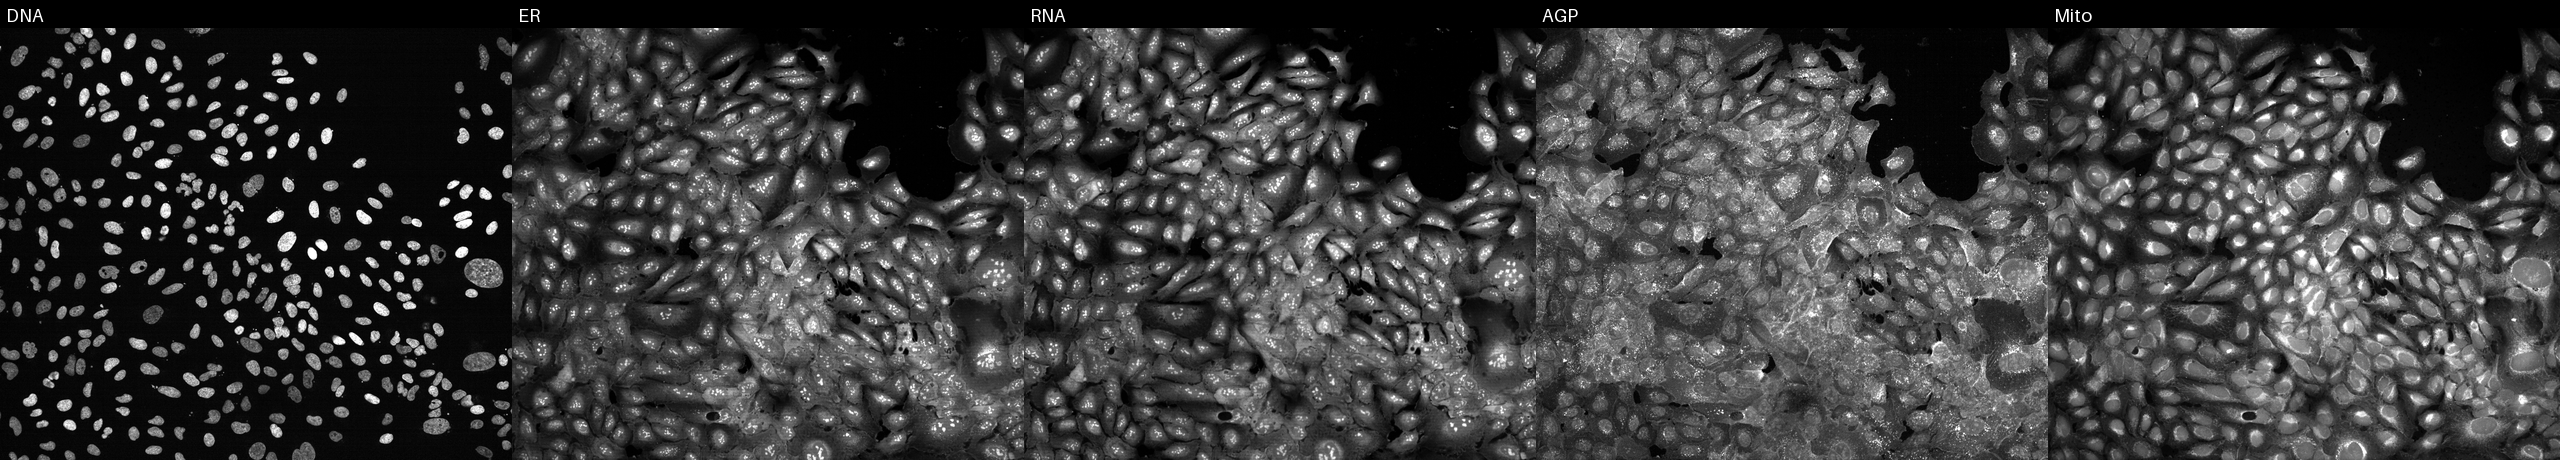
JUMP Cell Painting — CRISPR plate. U2OS cells with RAPGEF5 knocked out by CRISPR. Panels show, left to right, DNA, ER, RNA, AGP, and Mito.